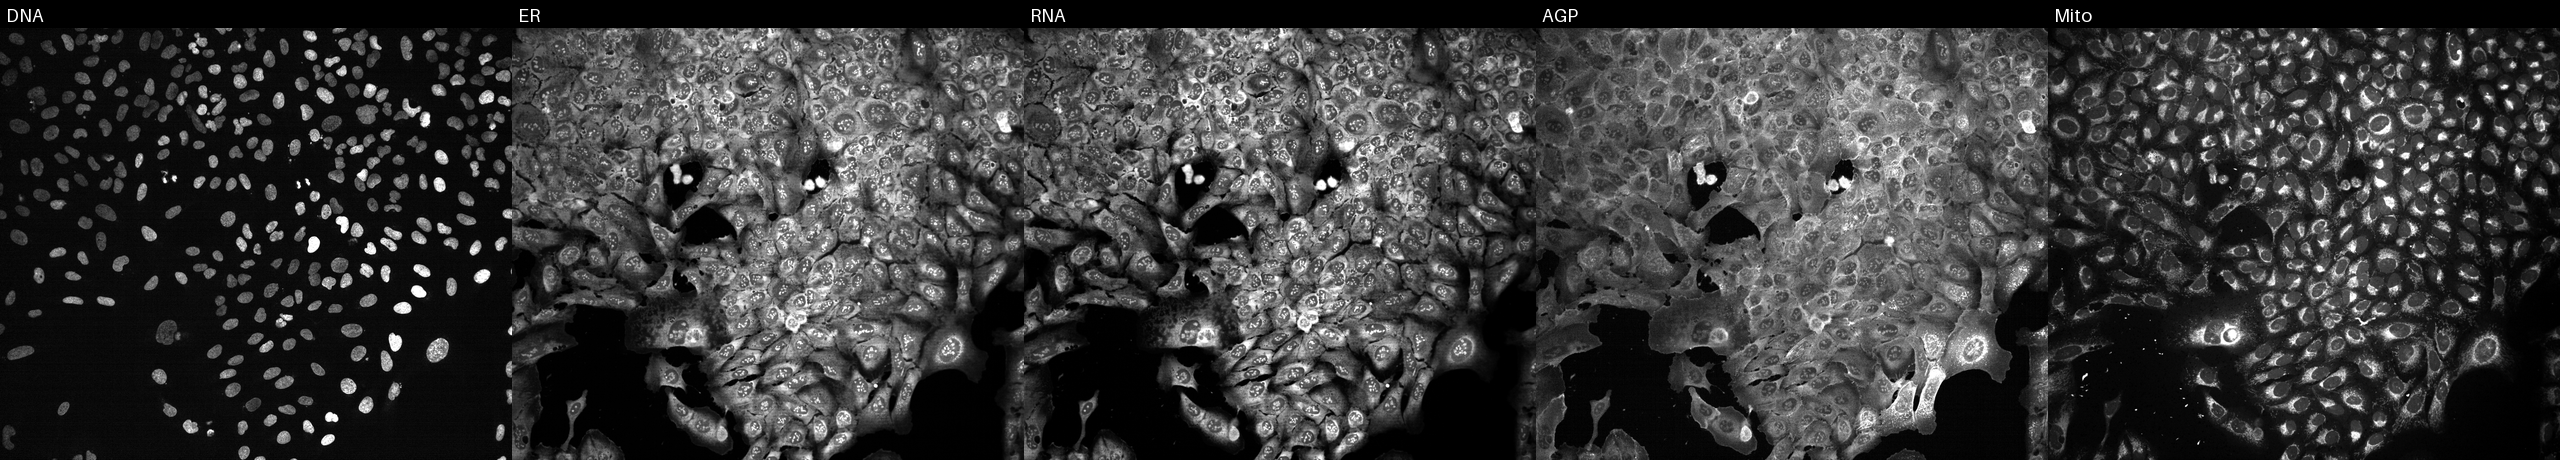
This image strip shows the five Cell Painting channels for a single field of U2OS cells following CRISPR knockout of PTGR2 (JUMP id JCP2022_805657). The five panels, left to right, show DNA (nuclei); ER (endoplasmic reticulum); RNA (nucleoli and cytoplasmic RNA); AGP (actin cytoskeleton, Golgi, and plasma membrane); Mito (mitochondria). Source 13, plate CP-CC9-R3-01, well C06.